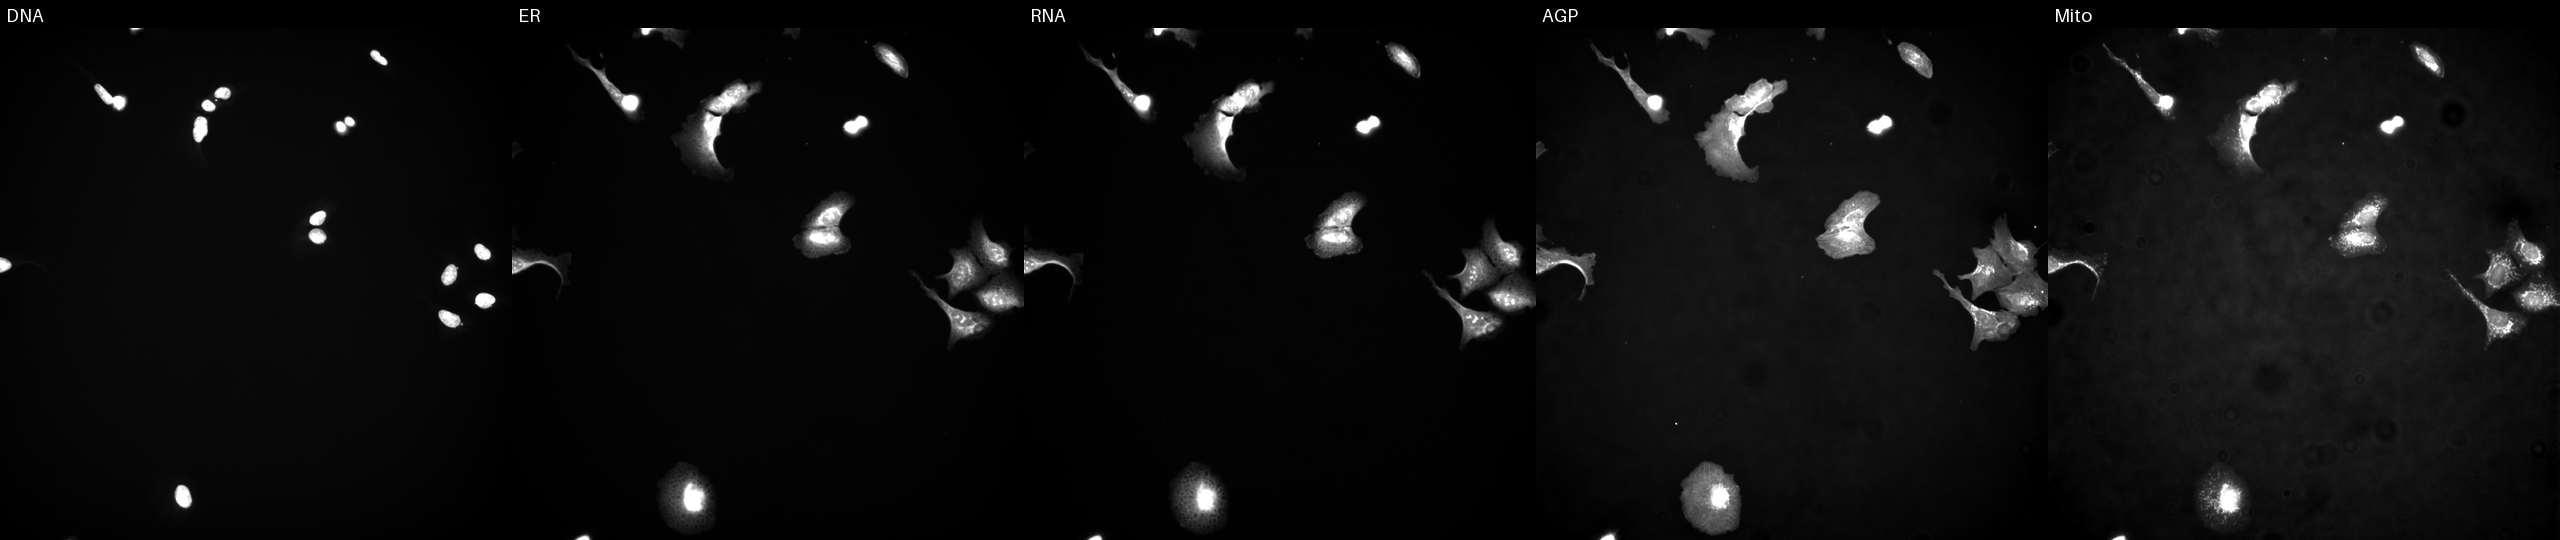
JUMP Cell Painting — ORF plate. U2OS cells transduced with an ORF construct for CAMK2G. Channels (left→right): Hoechst 33342, concanavalin A, SYTO 14, phalloidin and WGA, MitoTracker.